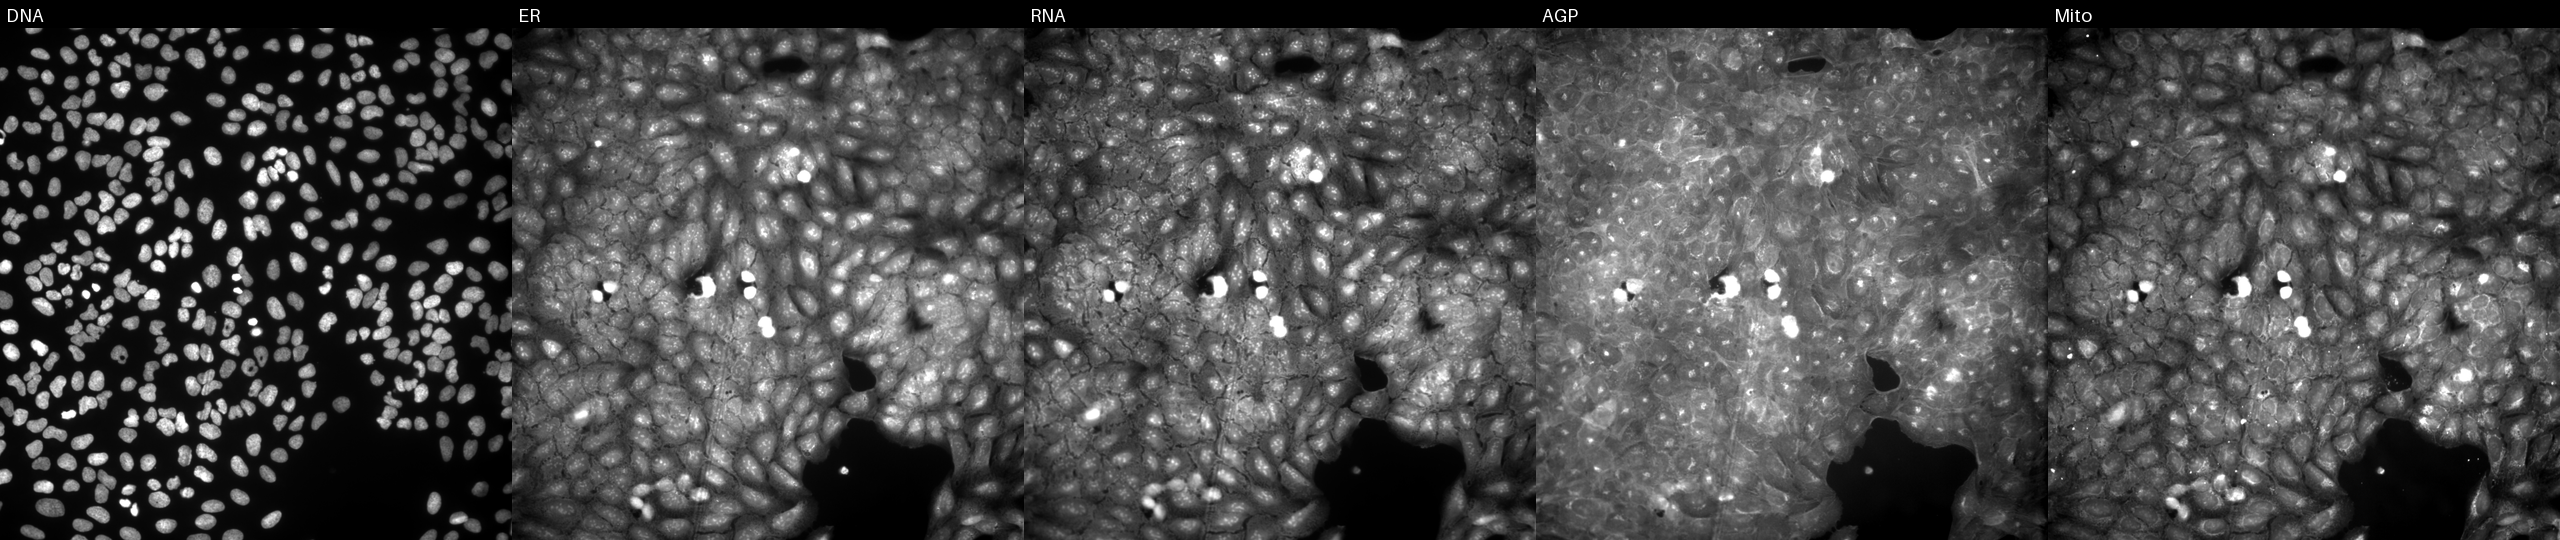
Panels show, left to right, DNA, ER, RNA, AGP, and Mito. U2OS osteosarcoma cells perturbed with a small-molecule compound (InChIKey LMZARVNLXUEYCP-UHFFFAOYSA-N). Cell Painting assay, JUMP-CP dataset. Source 9, plate GR00003382, well P27.